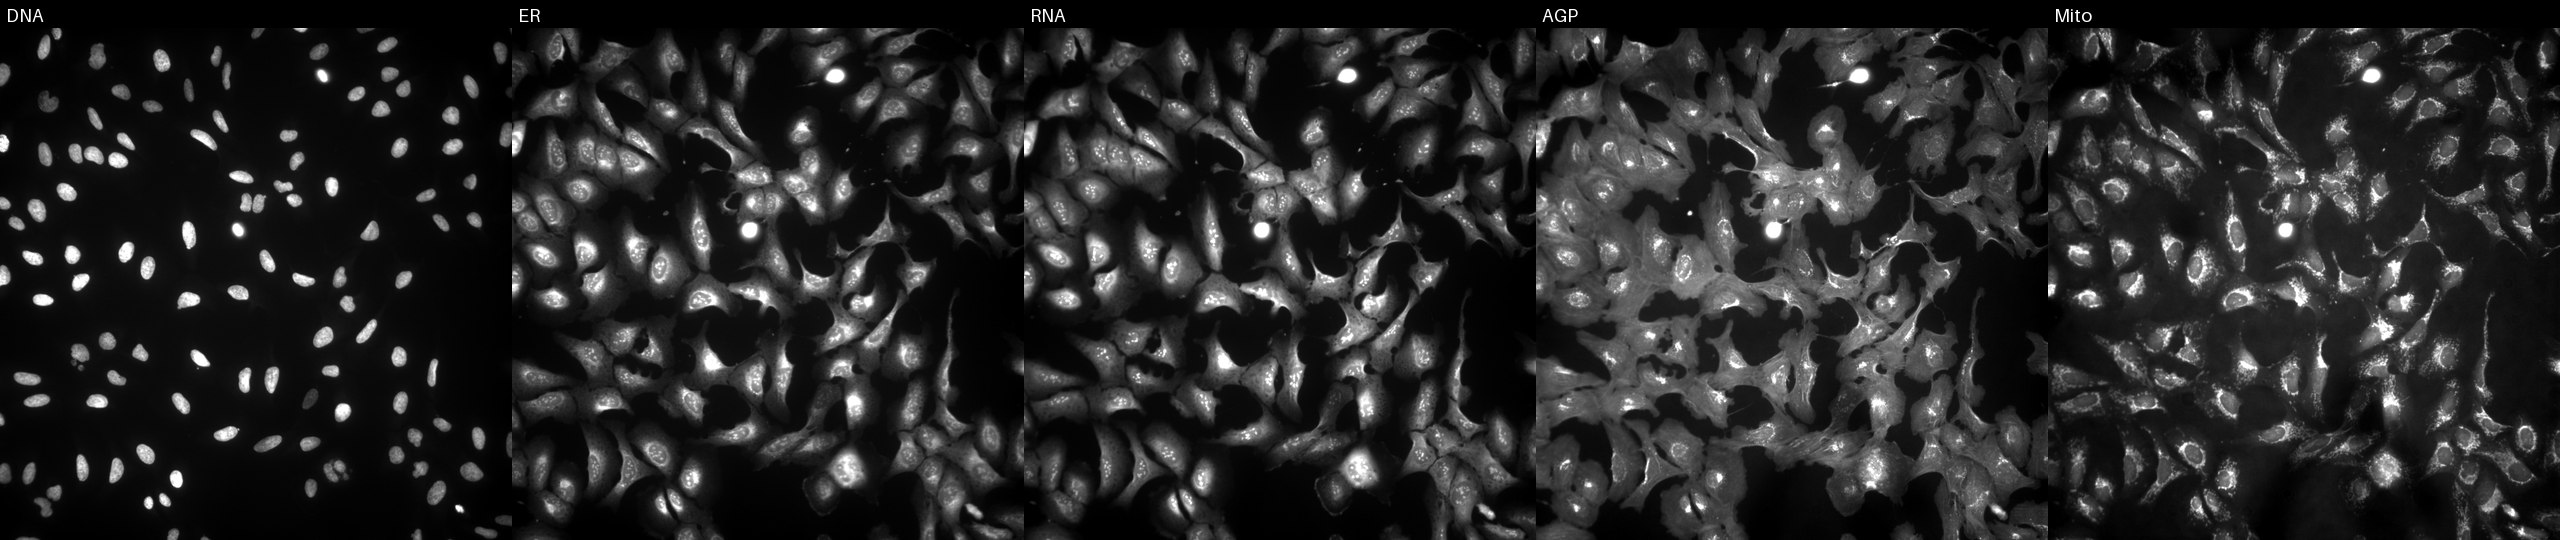
From left to right: DNA (nuclei); ER (endoplasmic reticulum); RNA (nucleoli and cytoplasmic RNA); AGP (actin cytoskeleton, Golgi, and plasma membrane); Mito (mitochondria). U2OS osteosarcoma cells with SPTLC2 overexpressed (ORF) (JUMP id JCP2022_906951). Cell Painting assay, JUMP-CP dataset.